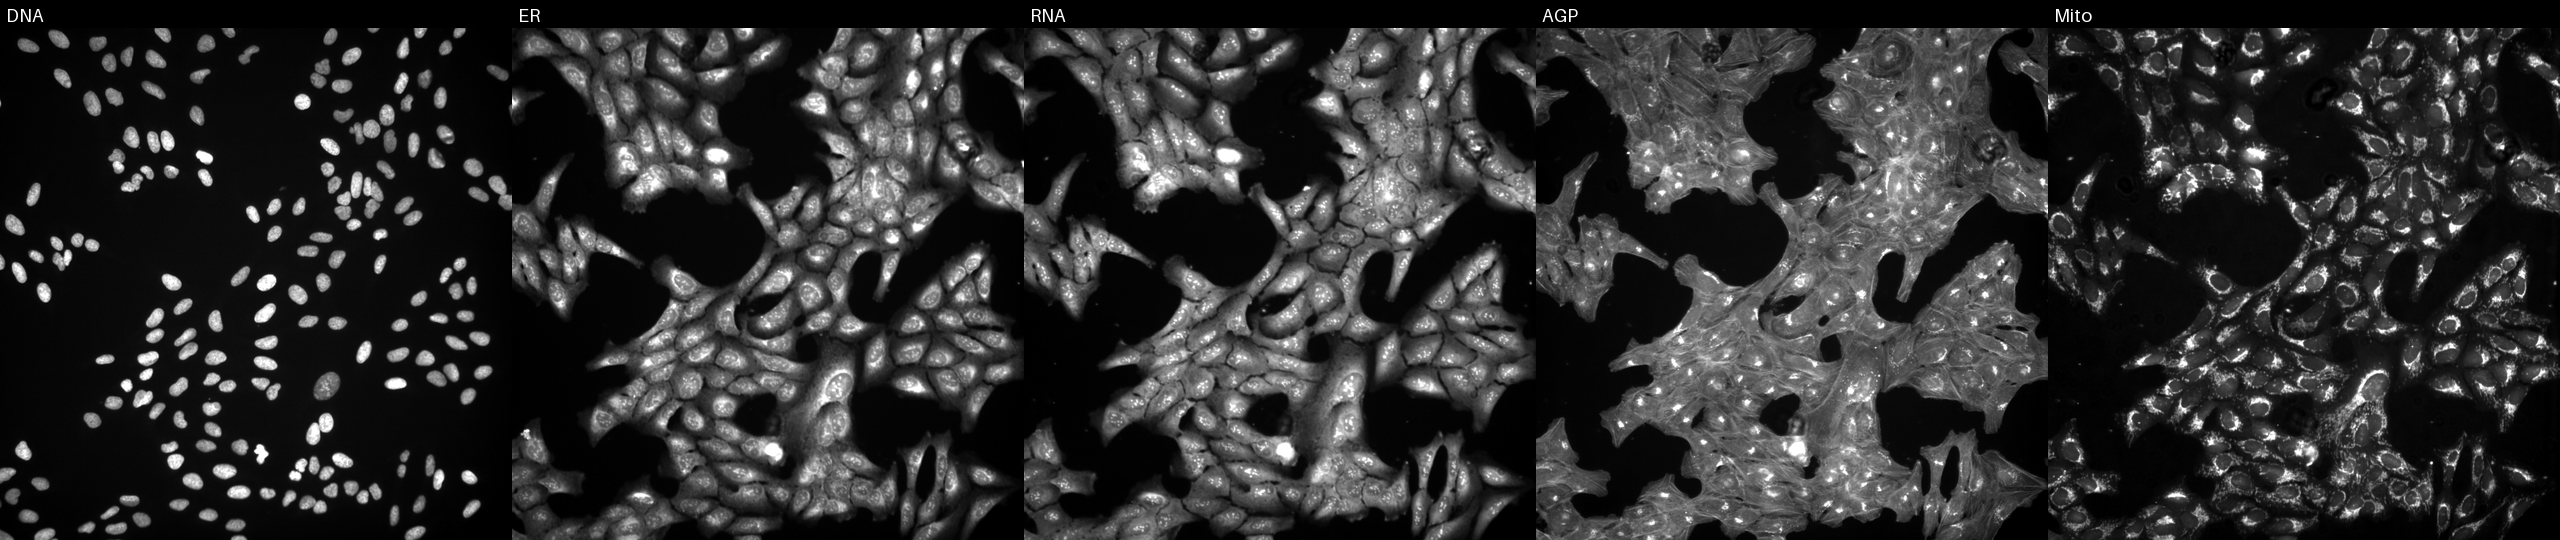
JUMP Cell Painting — COMPOUND plate. U2OS cells exposed to a small-molecule compound [SMILES: Cc1ccc(C(=O)NC(C)c2nc3ccccc3n2CC(=O)Nc2c(C)cc(C)cc2C)cc1] (JUMP id JCP2022_049775). The five panels, left to right, show Hoechst 33342, concanavalin A, SYTO 14, phalloidin and WGA, MitoTracker. Source 3, plate BR5867a3, well L14.